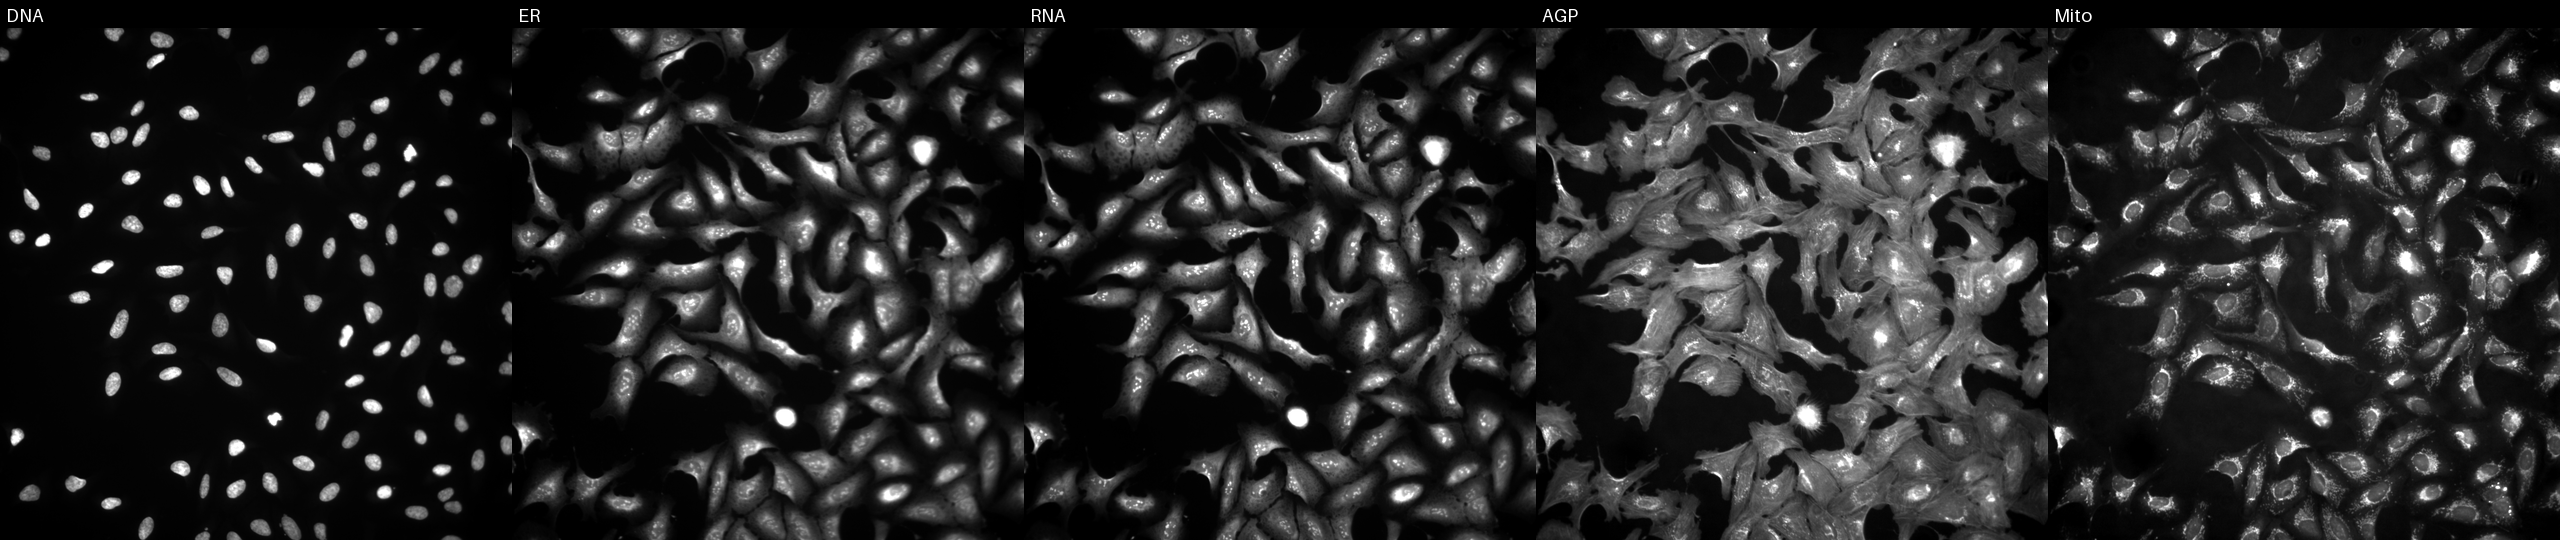
JUMP Cell Painting — ORF plate. U2OS cells overexpressing TXNDC9 via ORF transduction. The five panels, left to right, show DNA, ER, RNA, AGP, and Mito.